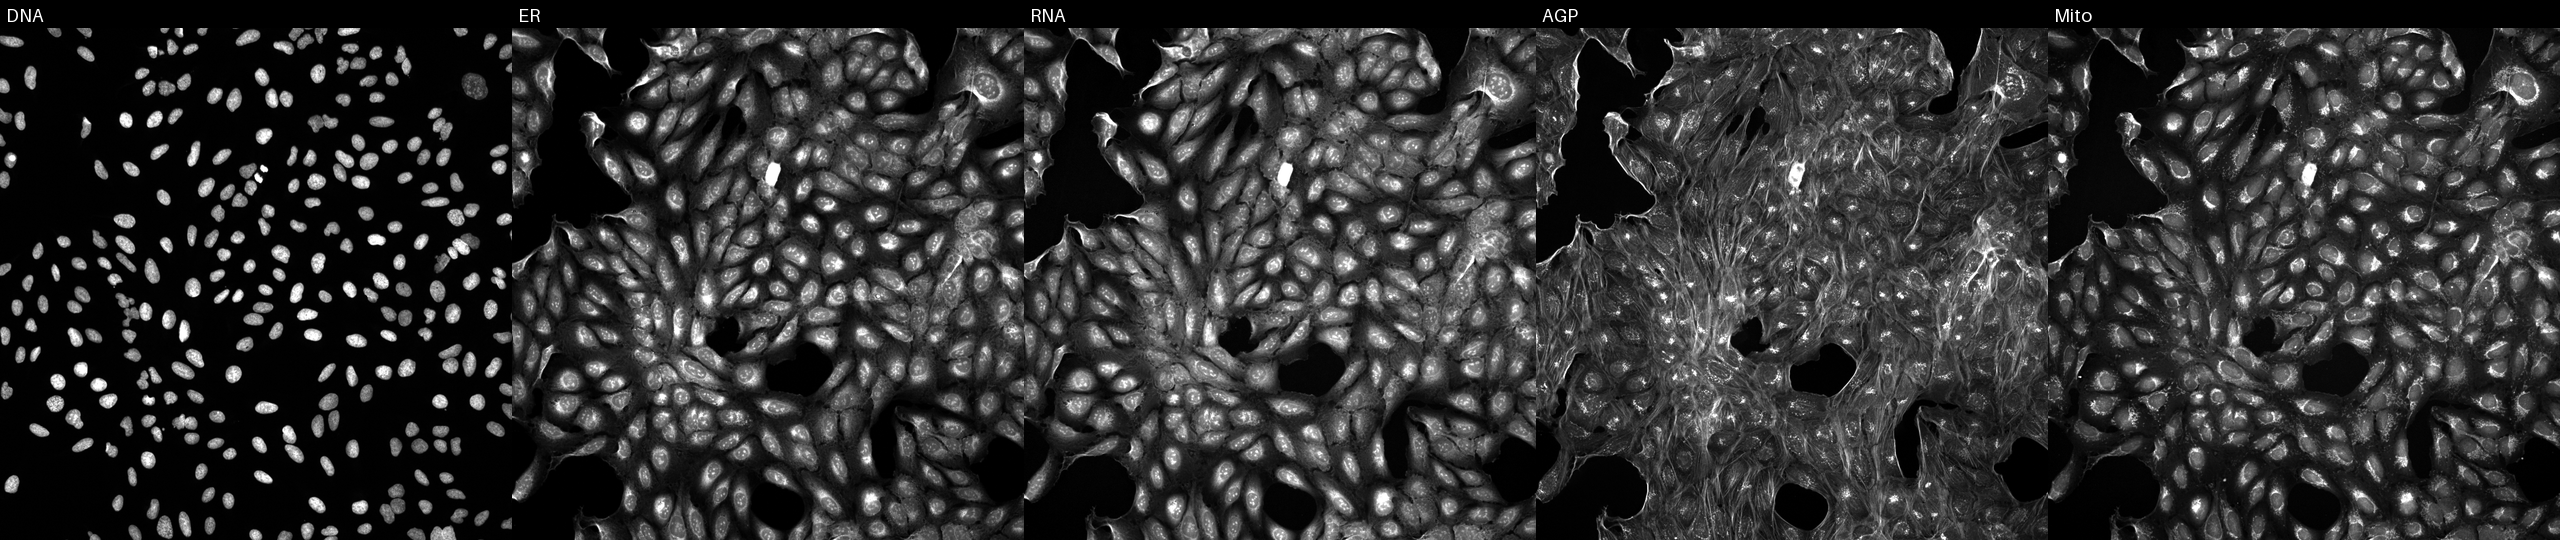
High-content fluorescence microscopy (Cell Painting). Cell line: U2OS. Perturbation: treated with DMSO vehicle only (negative control) (JUMP id JCP2022_033924). Panels show, left to right, DNA, ER, RNA, AGP, and Mito.